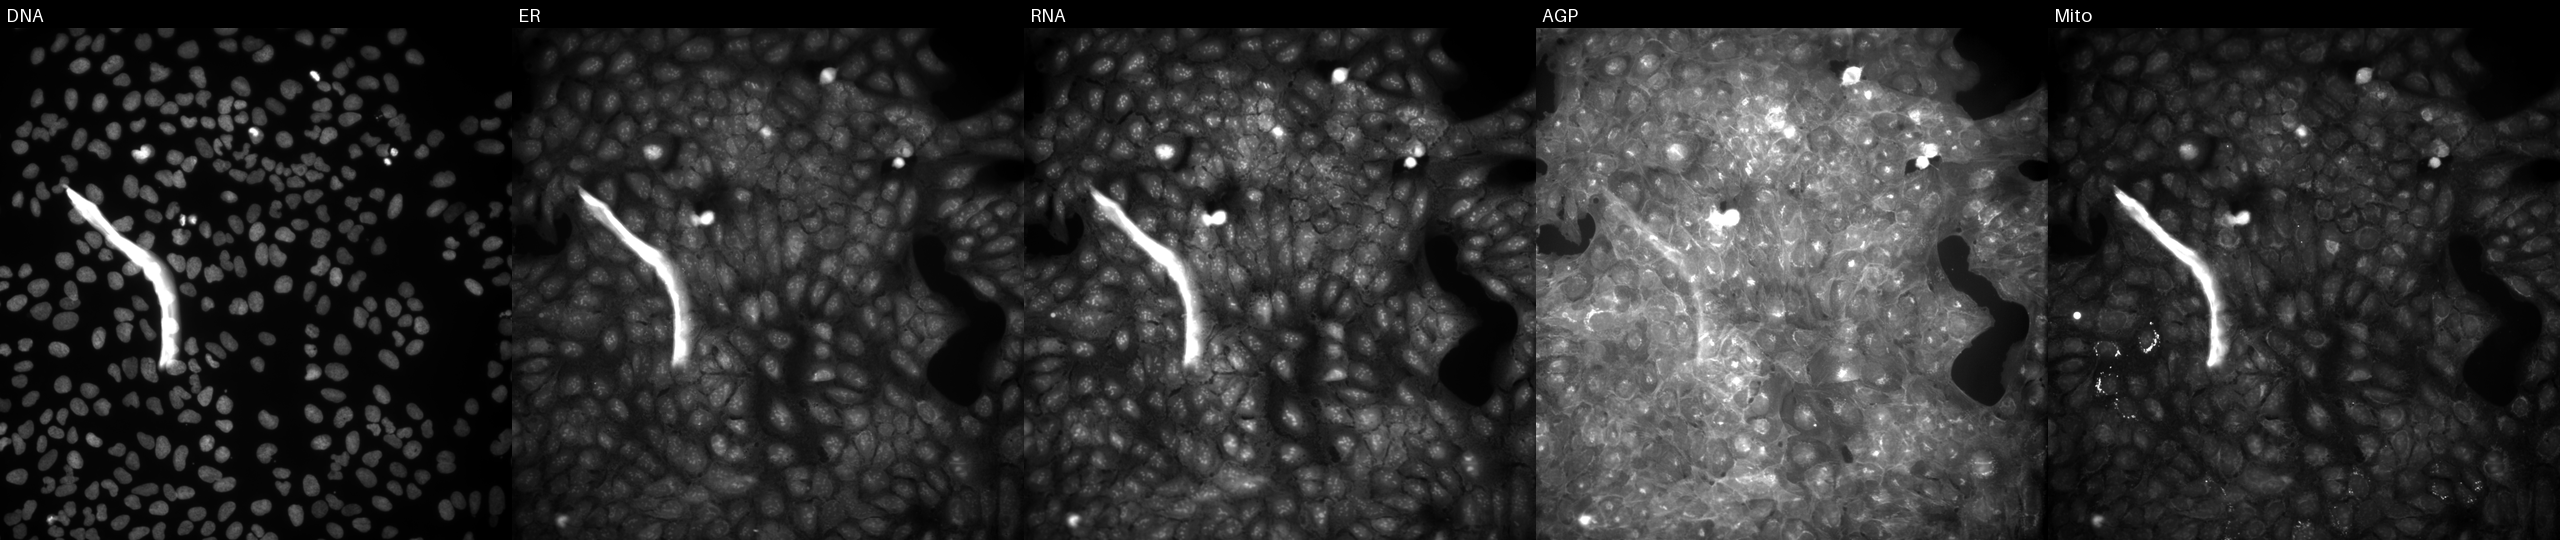
JUMP Cell Painting — COMPOUND plate. U2OS cells exposed to a small-molecule compound (InChIKey LOCHJSCJKJGDFV-UHFFFAOYSA-N). Channels (left→right): Hoechst 33342, concanavalin A, SYTO 14, phalloidin and WGA, MitoTracker.